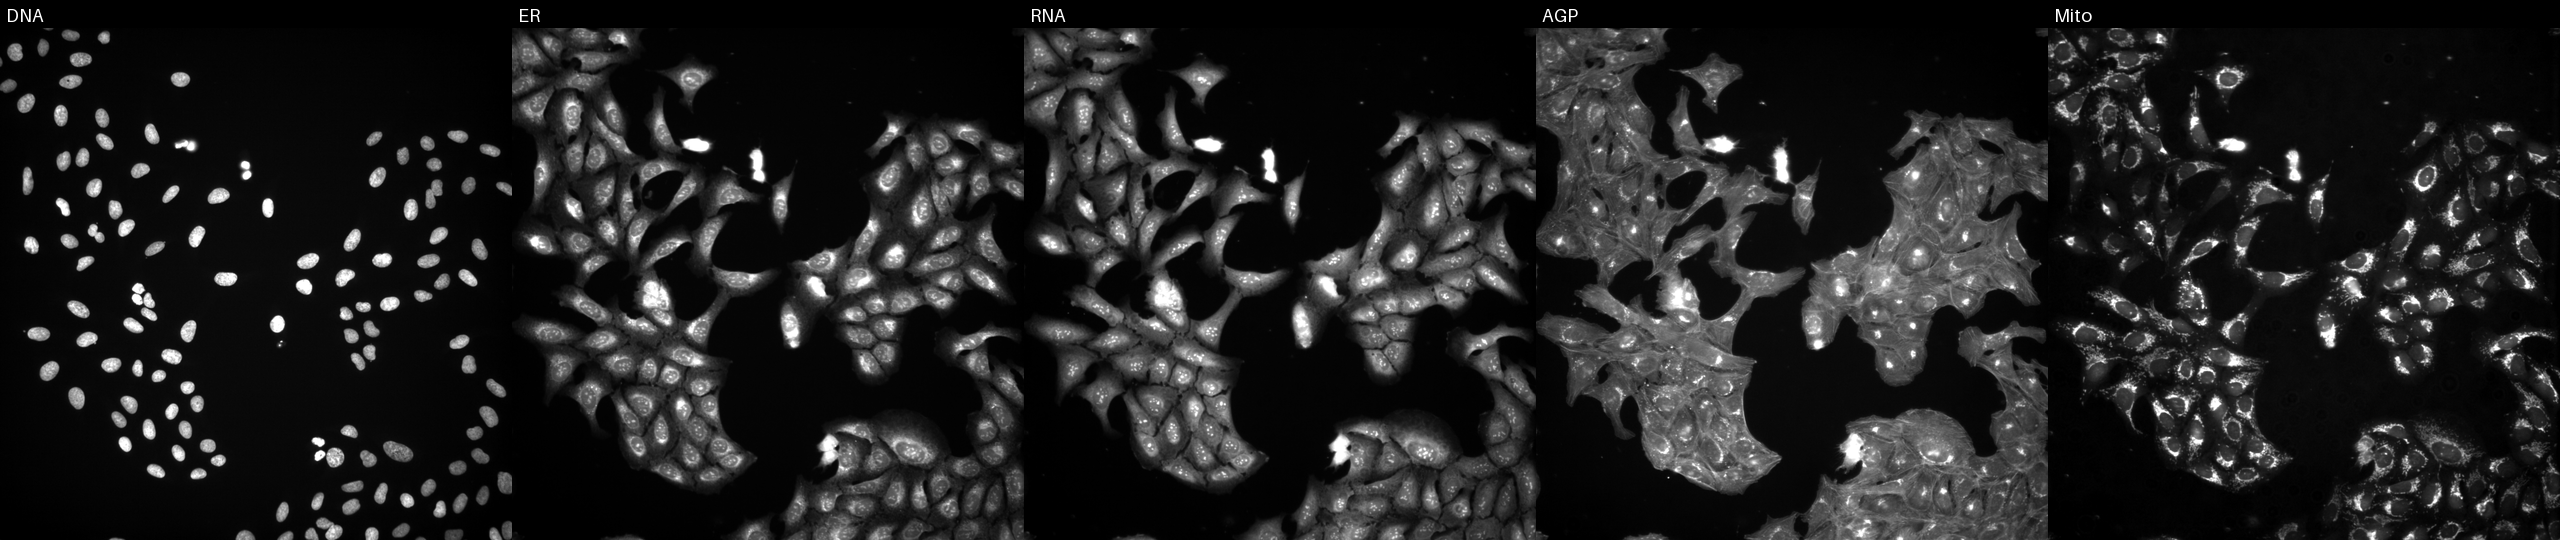
High-content fluorescence microscopy (Cell Painting). Cell line: U2OS. Perturbation: exposed to a small-molecule compound (InChIKey NBDNNRXDKVMOIX-UHFFFAOYSA-N). Panels show, left to right, DNA, ER, RNA, AGP, and Mito.